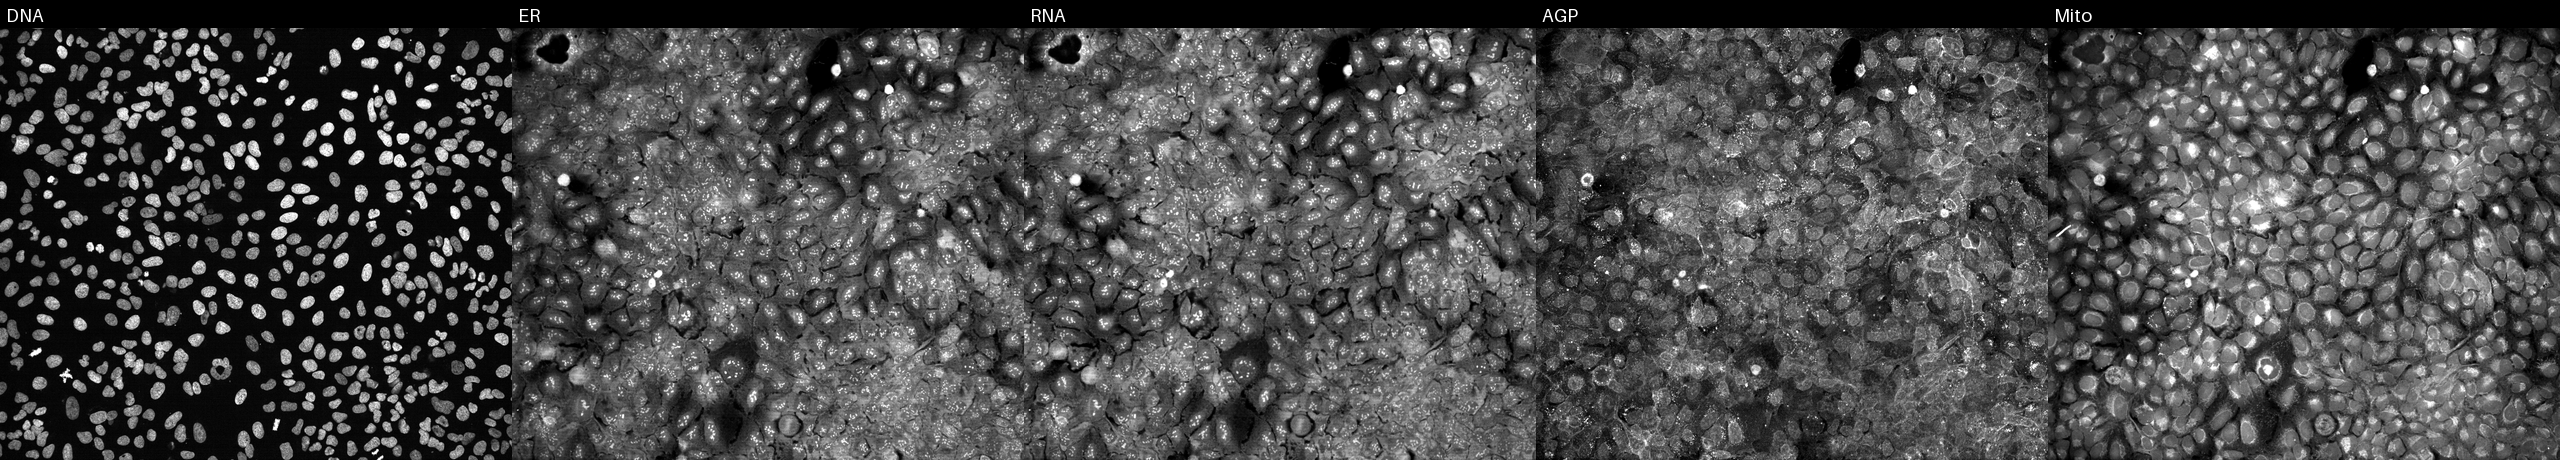
JUMP Cell Painting — CRISPR plate. U2OS cells CRISPR-edited to disrupt SERPINA4. The five panels, left to right, show DNA, ER, RNA, AGP, and Mito.